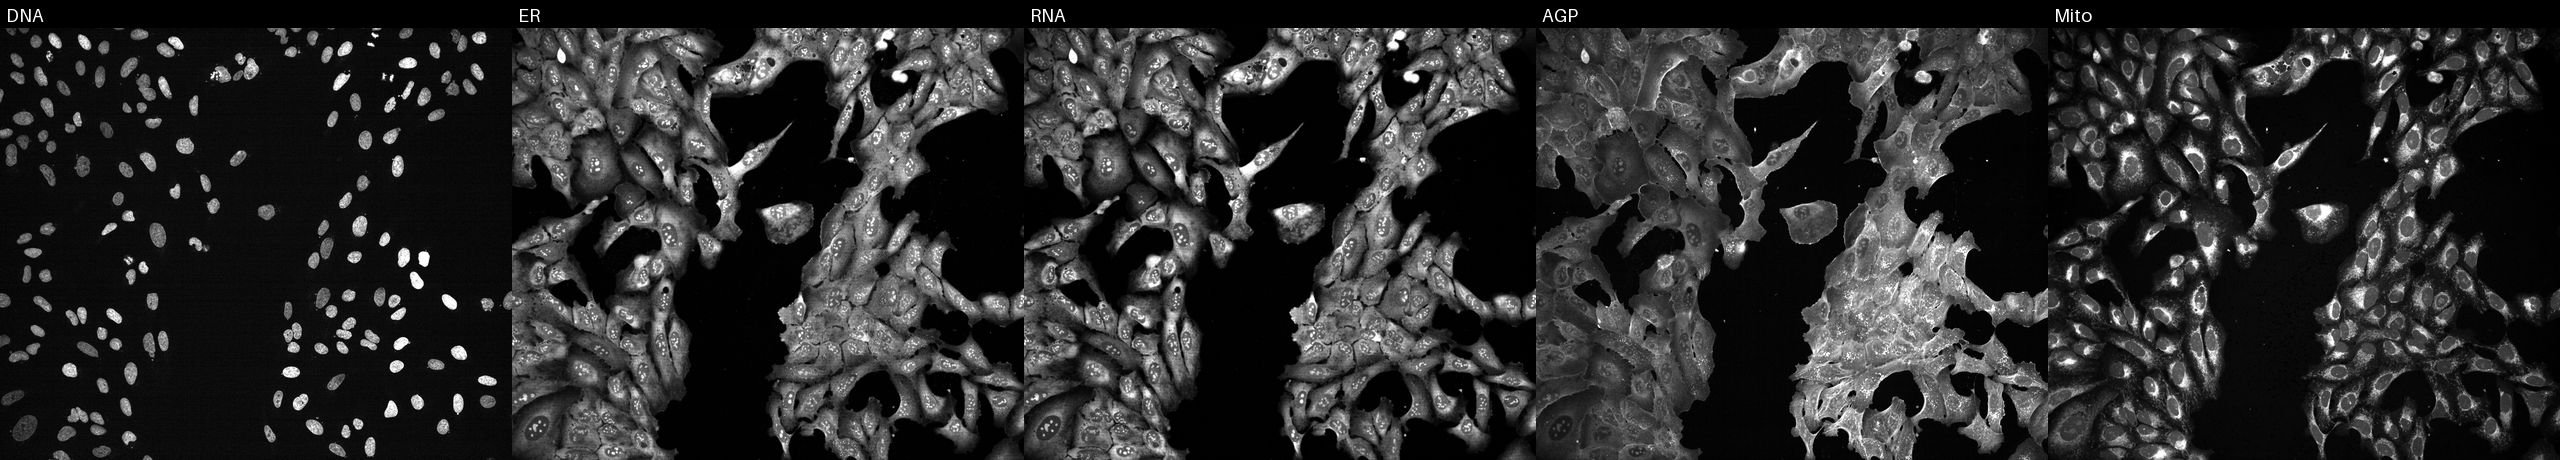
U2OS cells, Cell Painting assay, CRISPR-edited to disrupt TULP1 (JUMP id JCP2022_807403). Panels show, left to right, DNA (nuclei); ER (endoplasmic reticulum); RNA (nucleoli and cytoplasmic RNA); AGP (actin cytoskeleton, Golgi, and plasma membrane); Mito (mitochondria). Each panel is percentile-stretched 16-bit fluorescence.